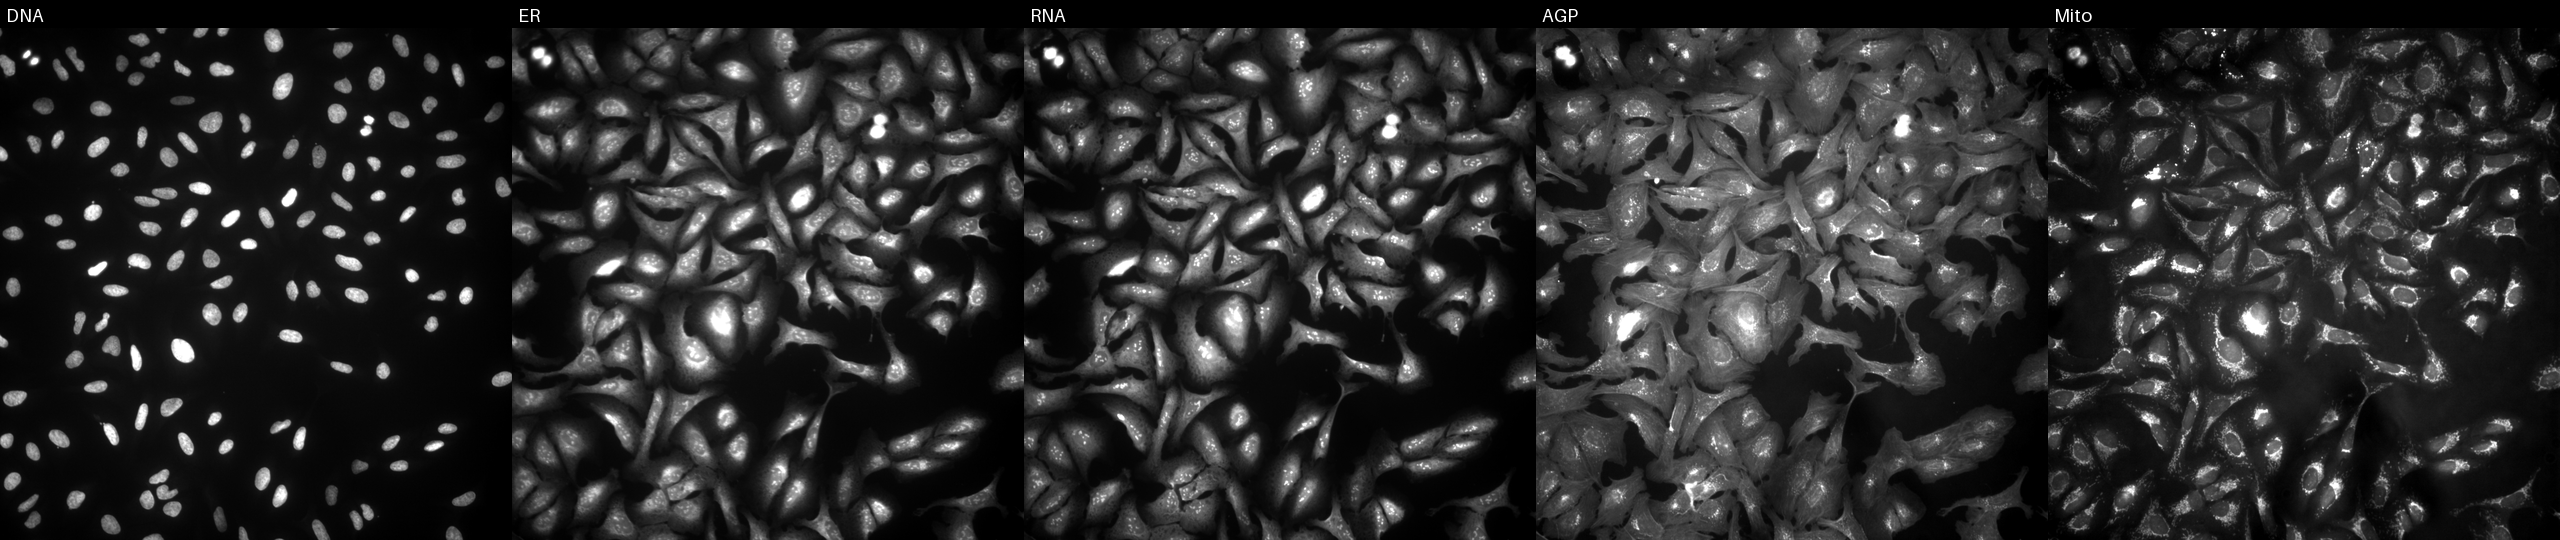
Five-channel Cell Painting image of U2OS cells transduced with an ORF construct for CPSF7. The five panels, left to right, show Hoechst 33342, concanavalin A, SYTO 14, phalloidin and WGA, MitoTracker.